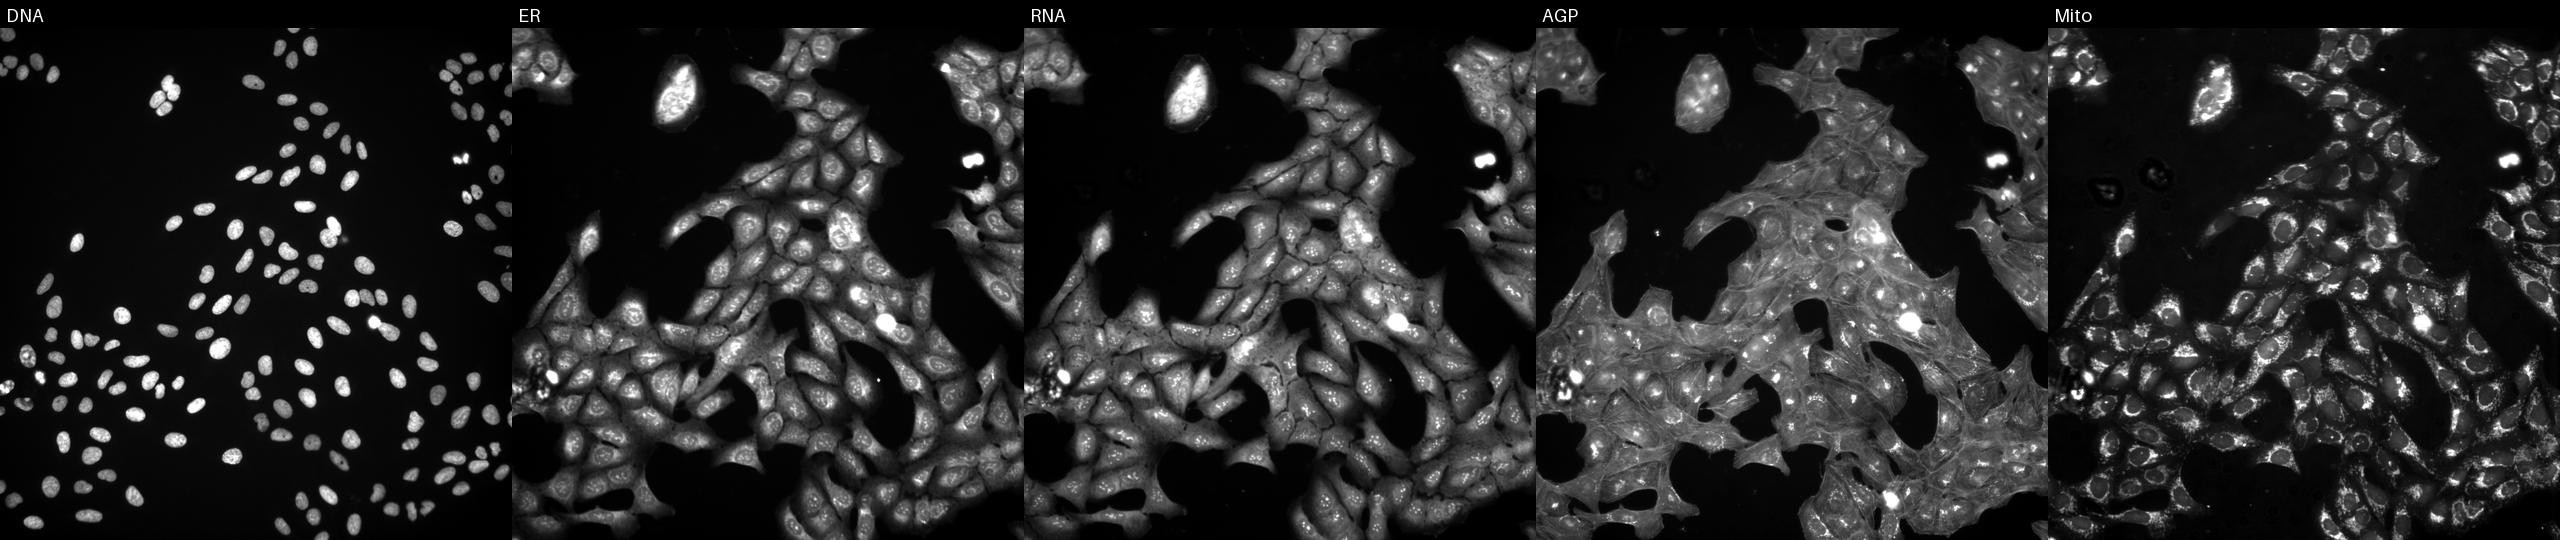
This image strip shows the five Cell Painting channels for a single field of U2OS cells exposed to a small-molecule compound (InChIKey IEBOPGRFOMBOFI-UHFFFAOYSA-N). Panels show, left to right, Hoechst 33342, concanavalin A, SYTO 14, phalloidin and WGA, MitoTracker. Source 3, plate BR5867a3, well P16.